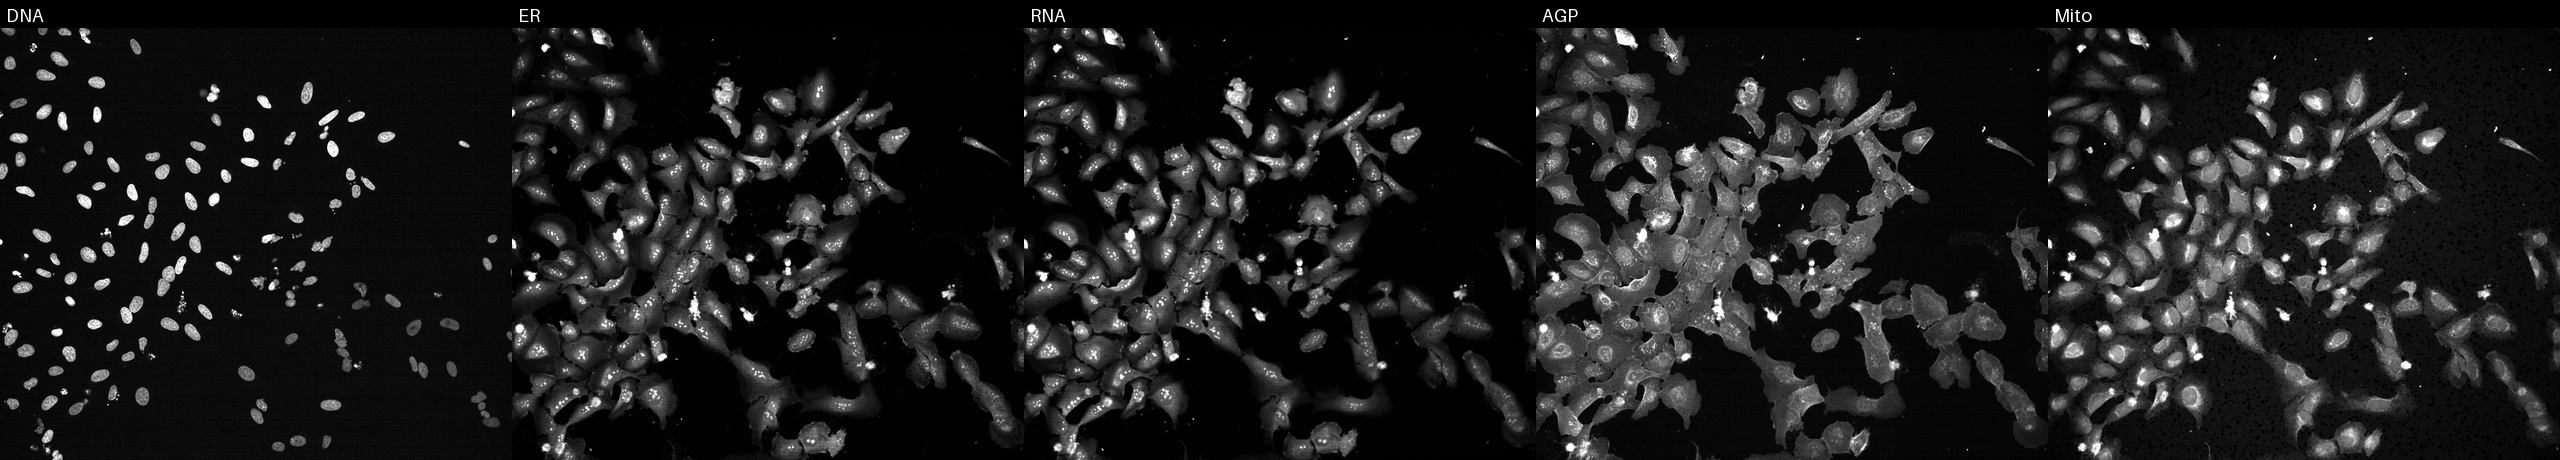
U2OS cells, Cell Painting assay, treated with TC-S-7004 (positive-control compound) (JUMP id JCP2022_012818). From left to right: DNA, ER, RNA, AGP, and Mito. Each panel is percentile-stretched 16-bit fluorescence.